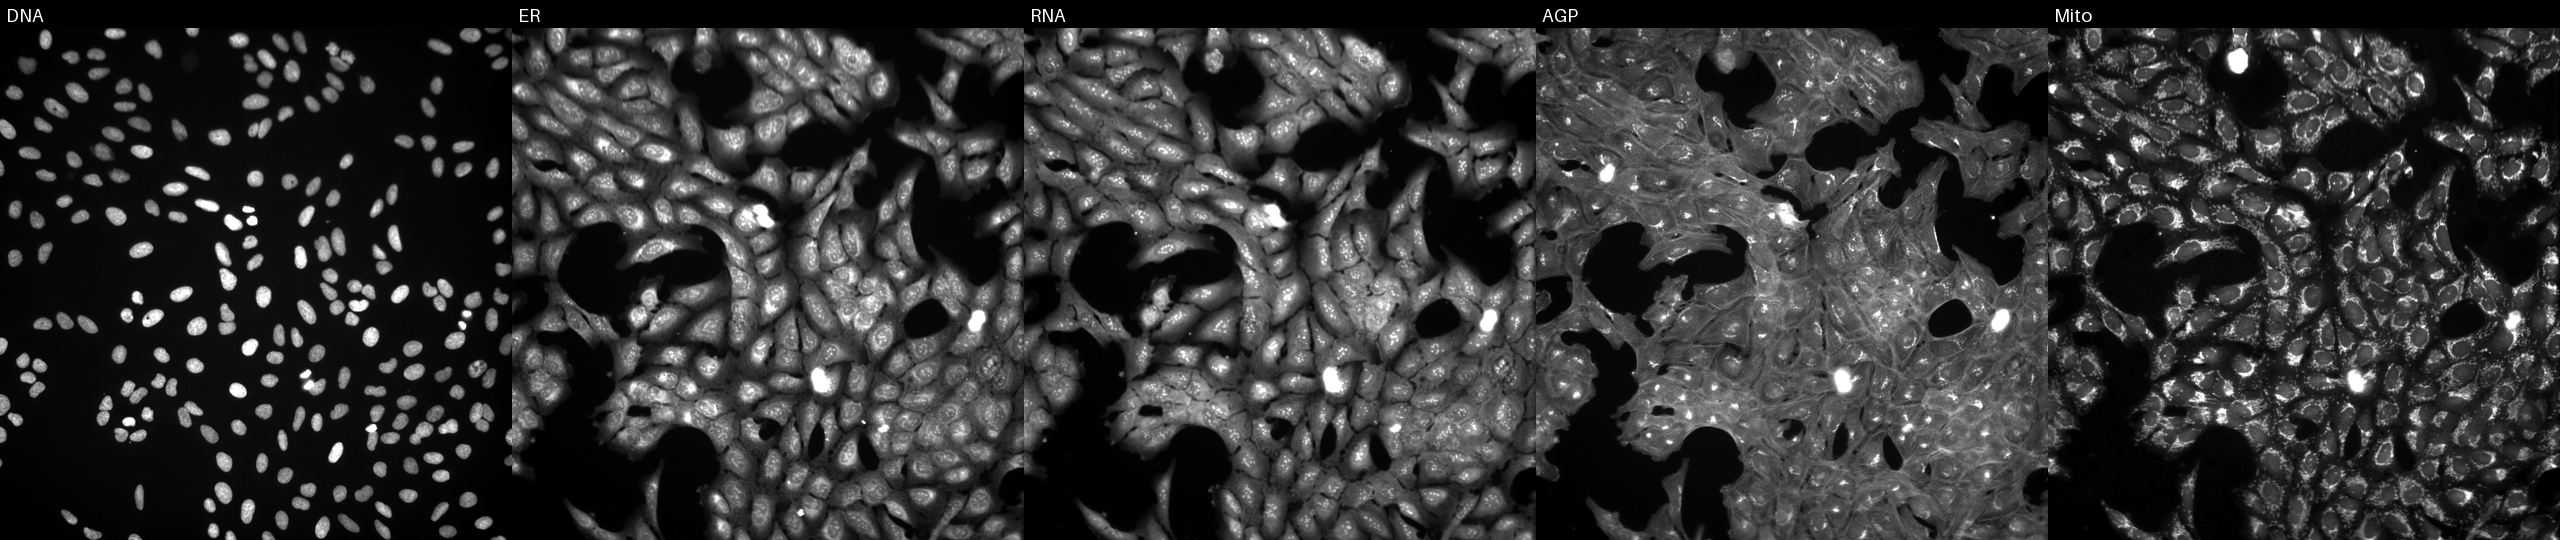
Panels show, left to right, DNA (nuclei); ER (endoplasmic reticulum); RNA (nucleoli and cytoplasmic RNA); AGP (actin cytoskeleton, Golgi, and plasma membrane); Mito (mitochondria). U2OS osteosarcoma cells perturbed with a small-molecule compound (InChIKey CZNGCIREEDNKQO-UHFFFAOYSA-N) (JUMP id JCP2022_014472). Cell Painting assay, JUMP-CP dataset. Source 3, plate BR5867a3, well A13.